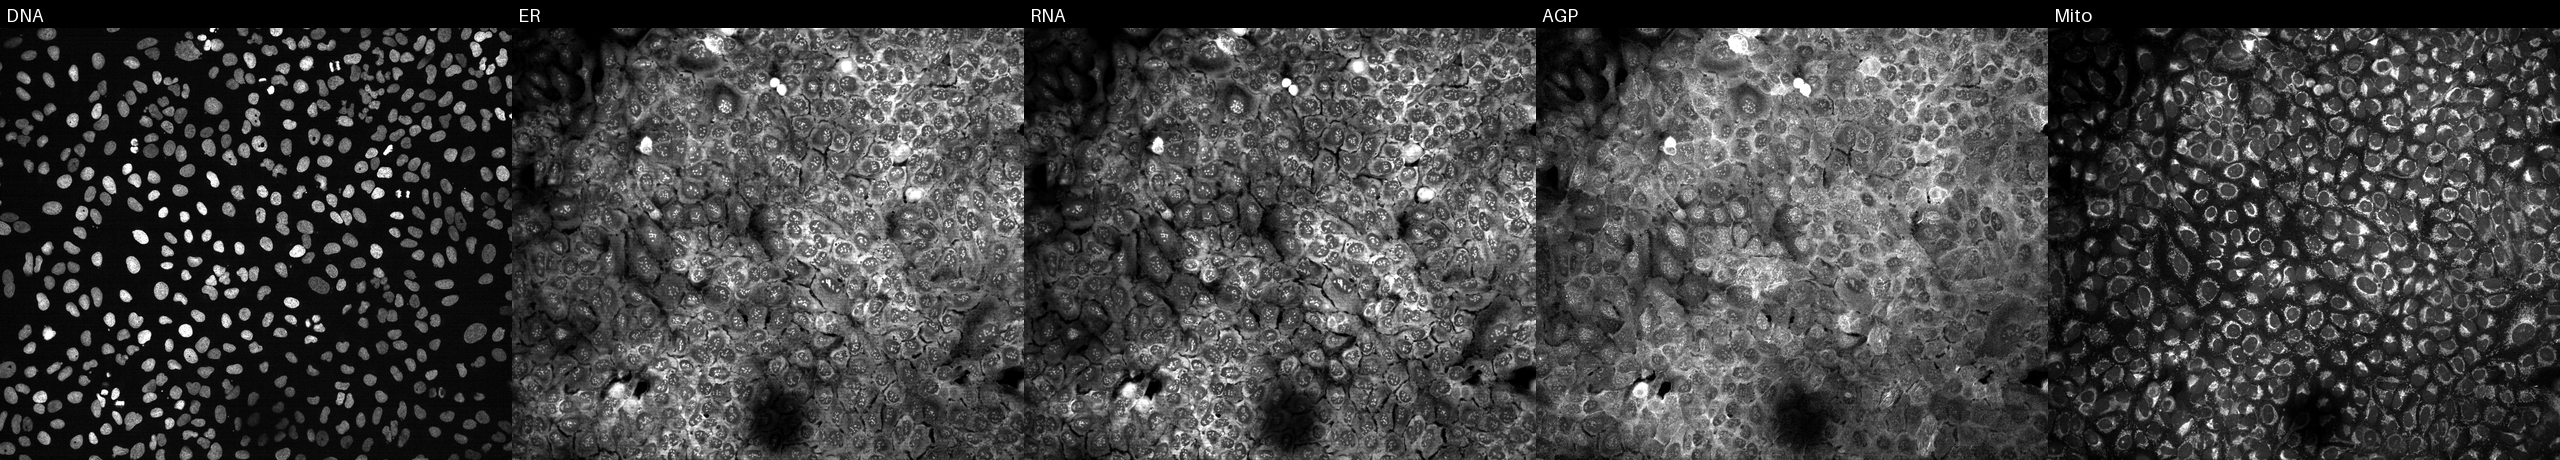
High-content fluorescence microscopy (Cell Painting). Cell line: U2OS. Perturbation: CRISPR-edited to disrupt IL12RB2 (JUMP id JCP2022_803367). Channels (left→right): Hoechst 33342, concanavalin A, SYTO 14, phalloidin and WGA, MitoTracker.